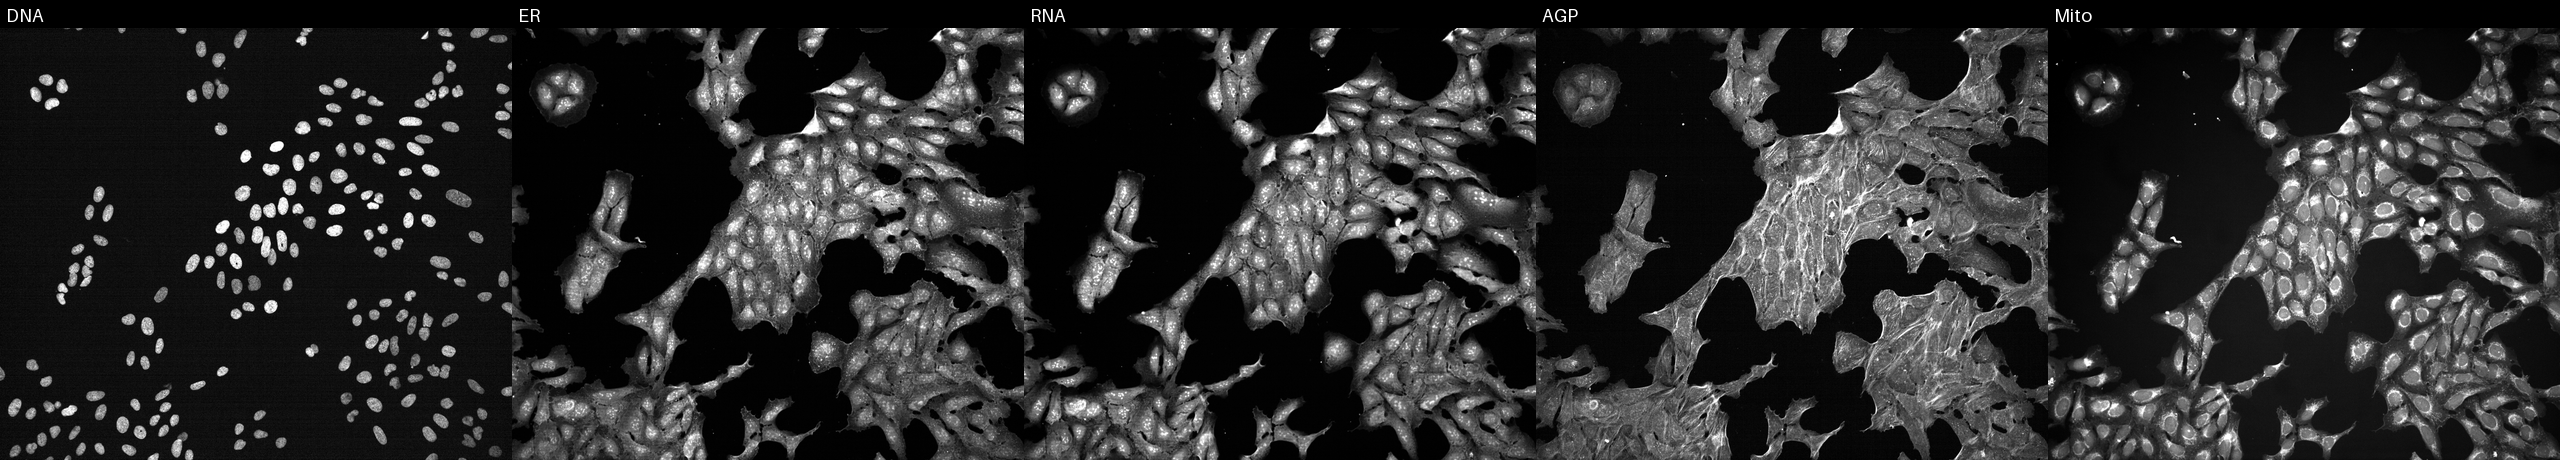
From left to right: DNA (nuclei); ER (endoplasmic reticulum); RNA (nucleoli and cytoplasmic RNA); AGP (actin cytoskeleton, Golgi, and plasma membrane); Mito (mitochondria). U2OS osteosarcoma cells perturbed with a small-molecule compound. Cell Painting assay, JUMP-CP dataset.